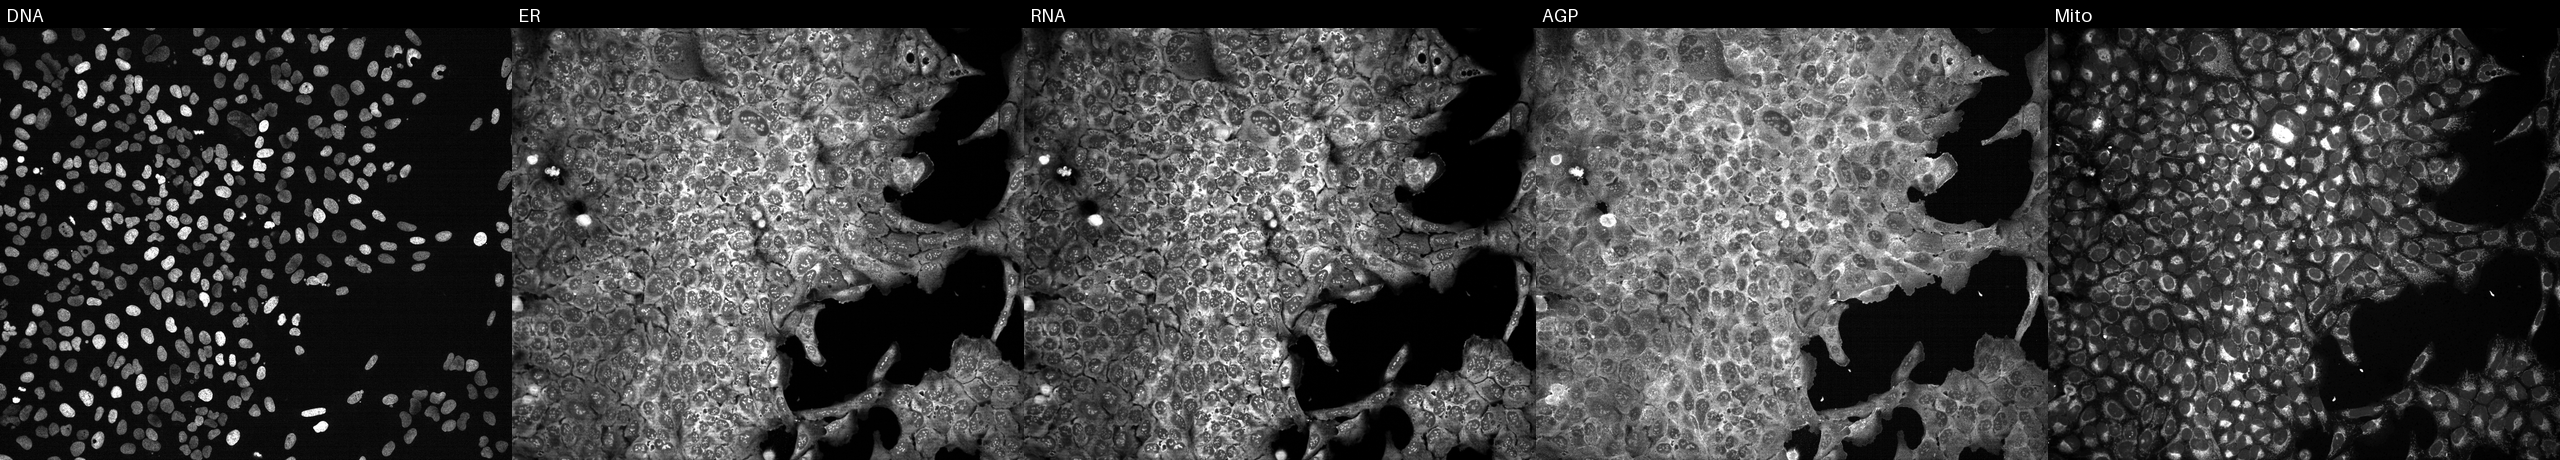
High-content fluorescence microscopy (Cell Painting). Cell line: U2OS. Perturbation: CRISPR-edited to disrupt DNASE2B. Panels show, left to right, DNA (nuclei); ER (endoplasmic reticulum); RNA (nucleoli and cytoplasmic RNA); AGP (actin cytoskeleton, Golgi, and plasma membrane); Mito (mitochondria).